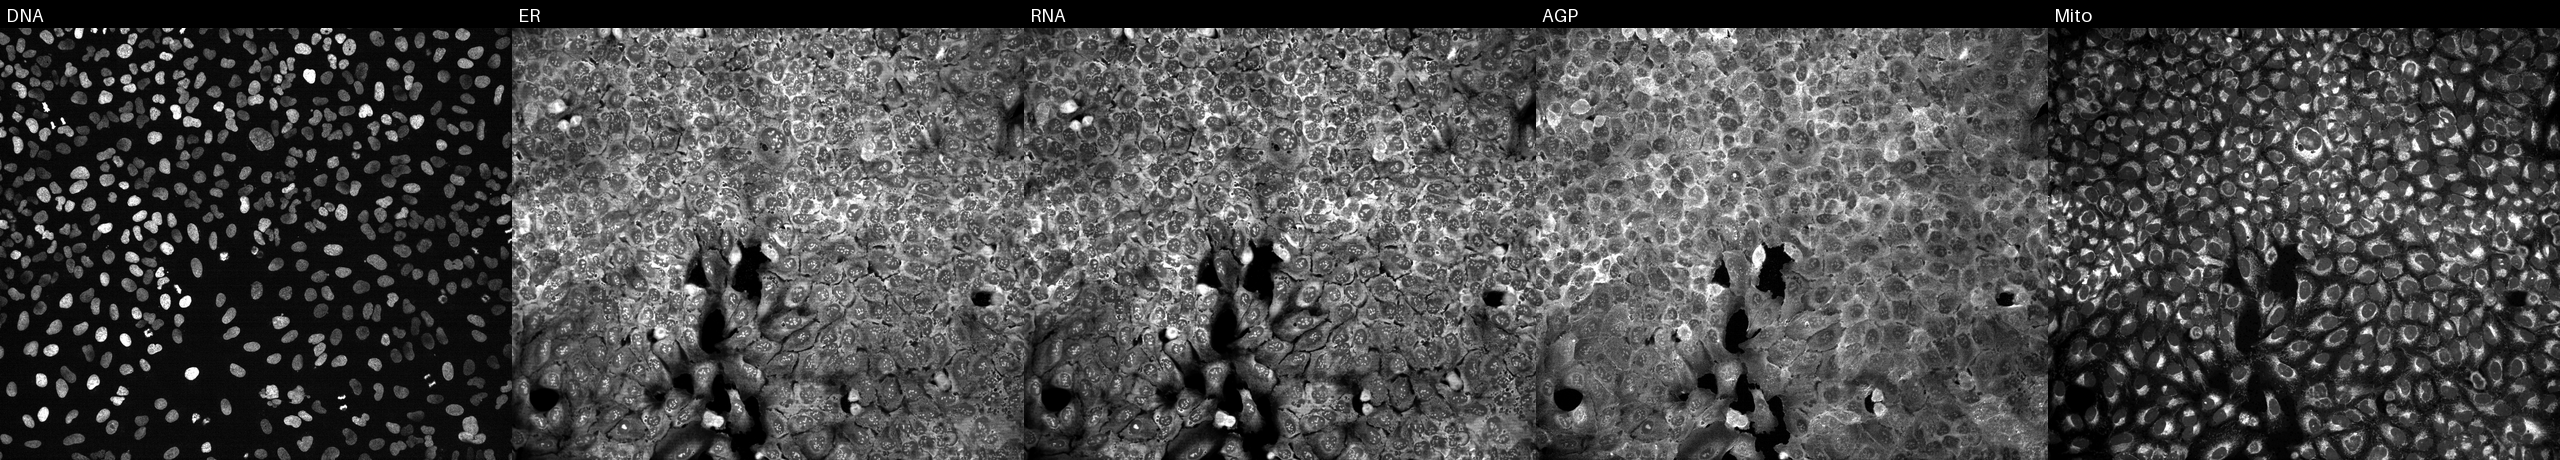
Five-channel Cell Painting image of U2OS cells following CRISPR knockout of SLC22A23 (JUMP id JCP2022_806422). Panels show, left to right, Hoechst 33342, concanavalin A, SYTO 14, phalloidin and WGA, MitoTracker. Source 13, plate CP-CC9-R3-01, well D17.